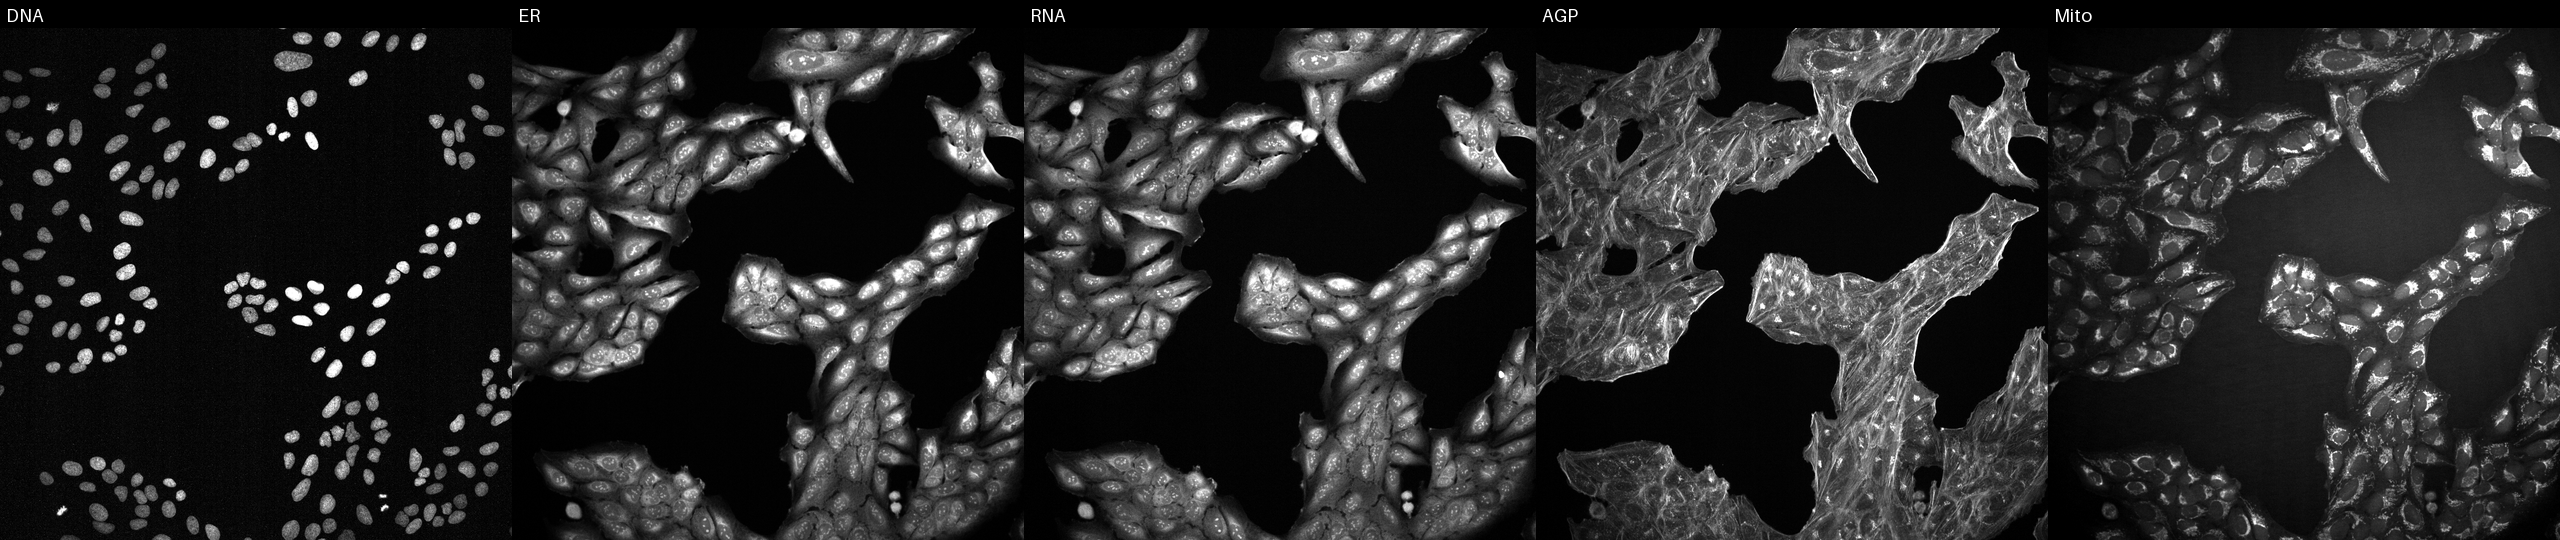
High-content fluorescence microscopy (Cell Painting). Cell line: U2OS. Perturbation: exposed to DMSO alone as a negative control. Panels show, left to right, DNA, ER, RNA, AGP, and Mito.